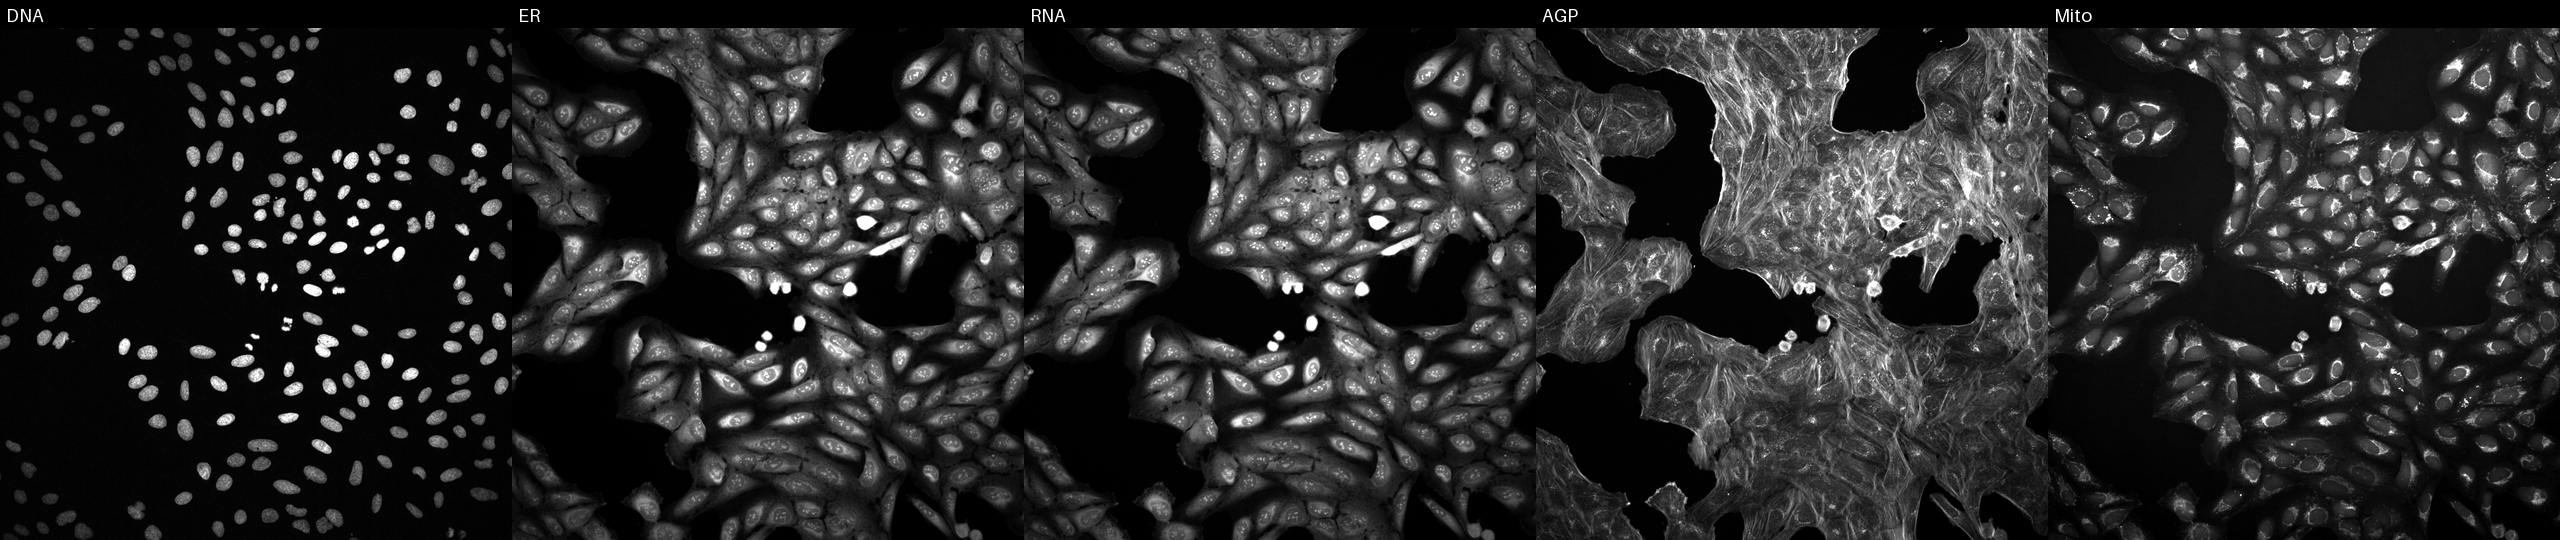
This image strip shows the five Cell Painting channels for a single field of U2OS cells exposed to a small-molecule compound (InChIKey XSDQTOBWRPYKKA-UHFFFAOYSA-N) [SMILES: N=C(N)NC(=O)c1nc(Cl)c(=N)[nH]c1N]. From left to right: DNA (nuclei); ER (endoplasmic reticulum); RNA (nucleoli and cytoplasmic RNA); AGP (actin cytoskeleton, Golgi, and plasma membrane); Mito (mitochondria).